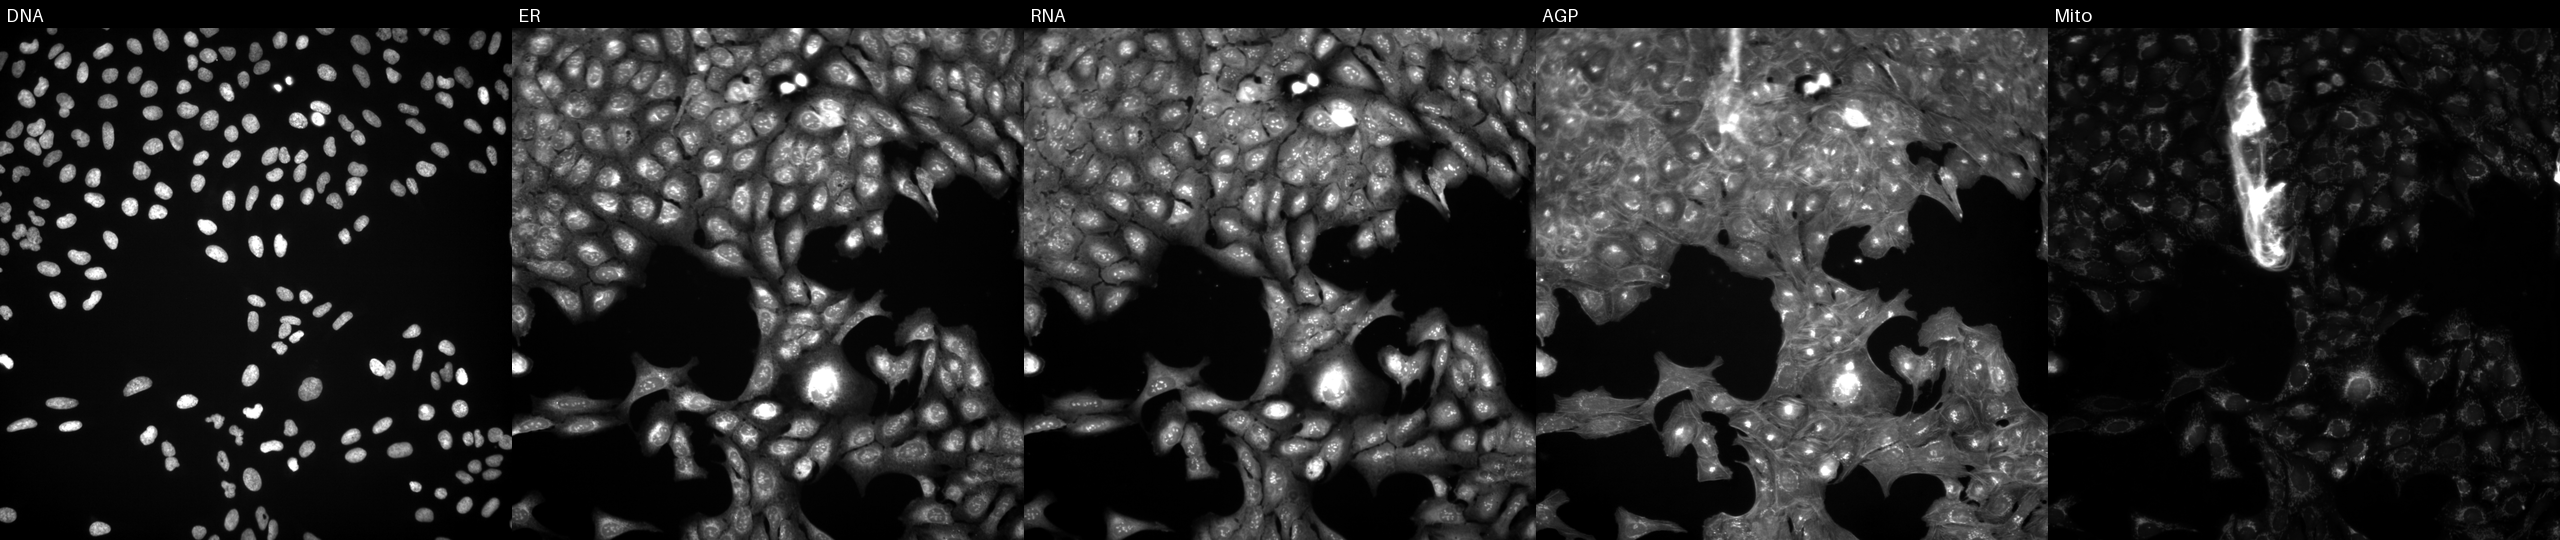
Five-channel Cell Painting image of U2OS cells in an empty control well (no perturbation). From left to right: DNA, ER, RNA, AGP, and Mito. Source 3, plate BR5867a3, well B12.